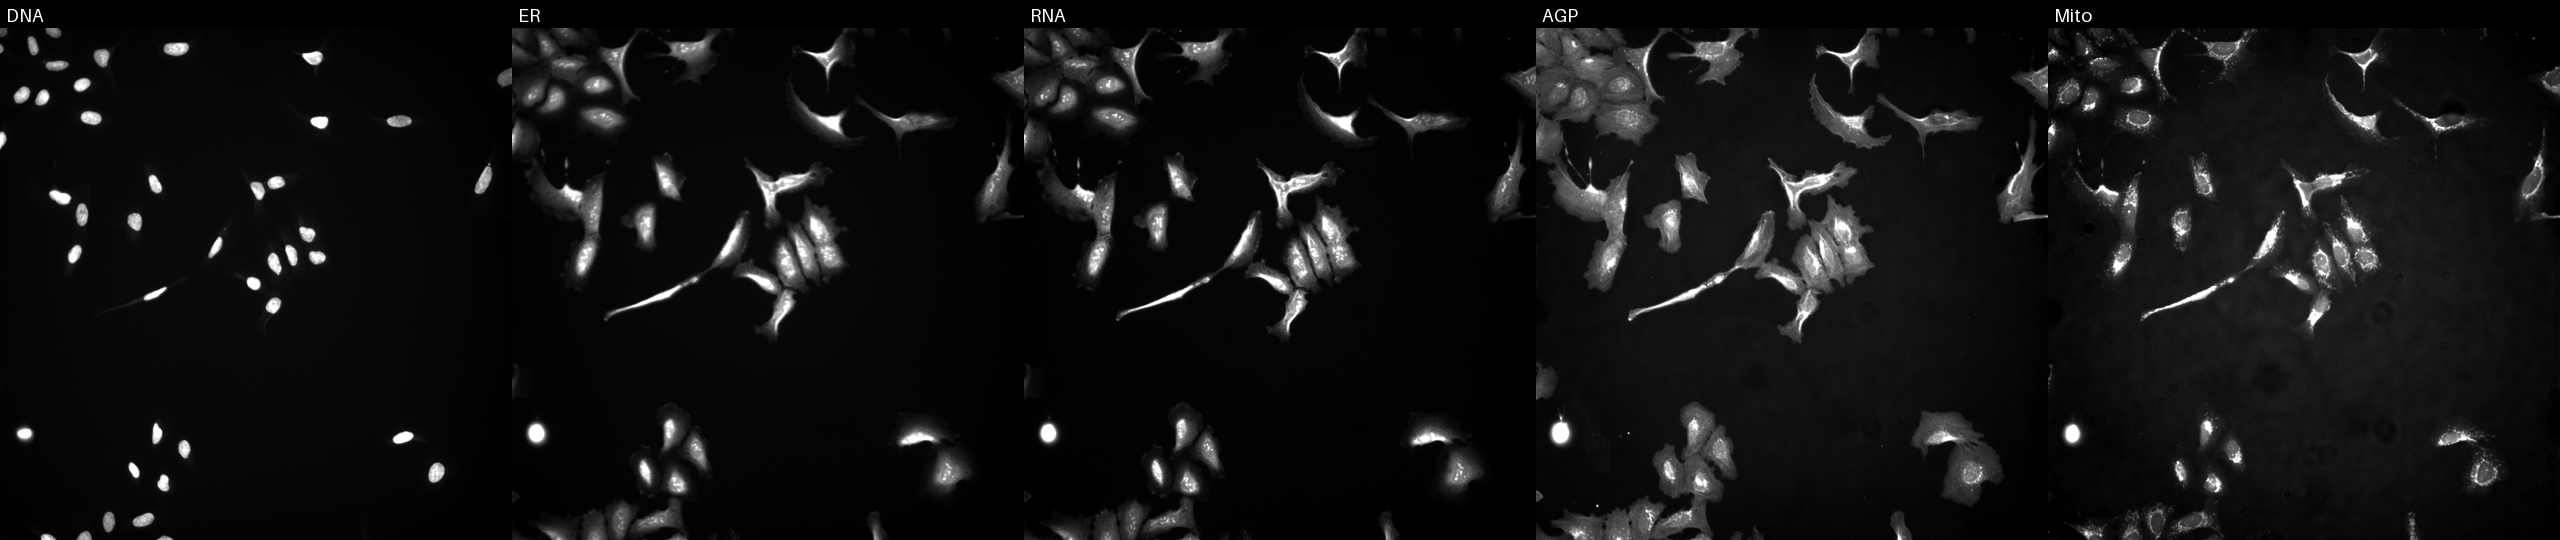
High-content fluorescence microscopy (Cell Painting). Cell line: U2OS. Perturbation: in an empty control well (no perturbation) (JUMP id JCP2022_999999). The five panels, left to right, show DNA, ER, RNA, AGP, and Mito.